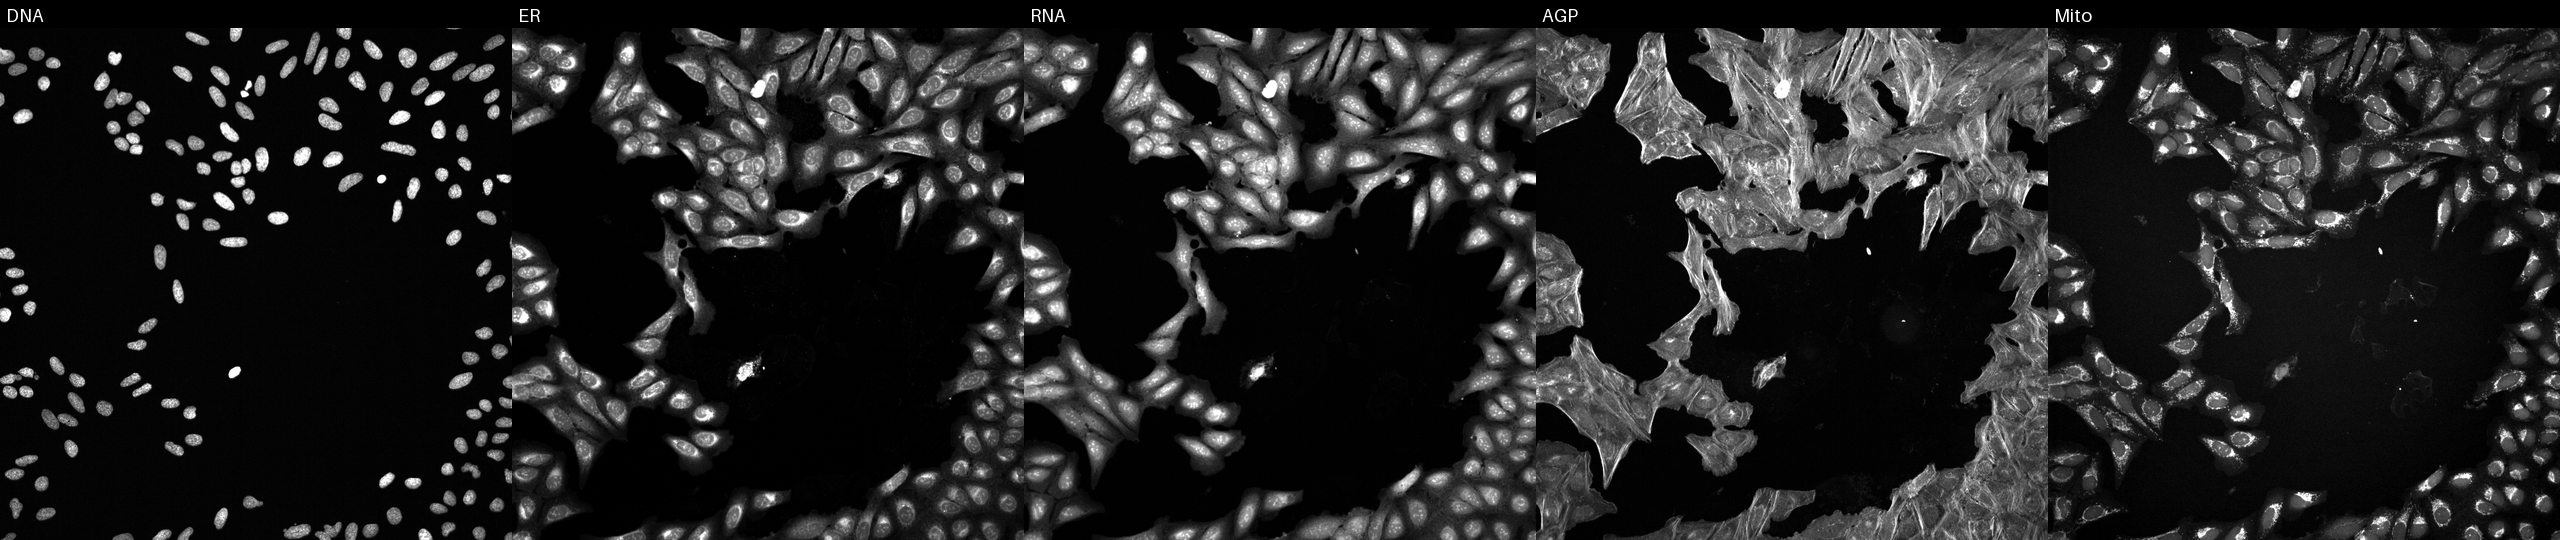
JUMP Cell Painting — COMPOUND plate. U2OS cells perturbed with a small-molecule compound. Channels (left→right): Hoechst 33342, concanavalin A, SYTO 14, phalloidin and WGA, MitoTracker.